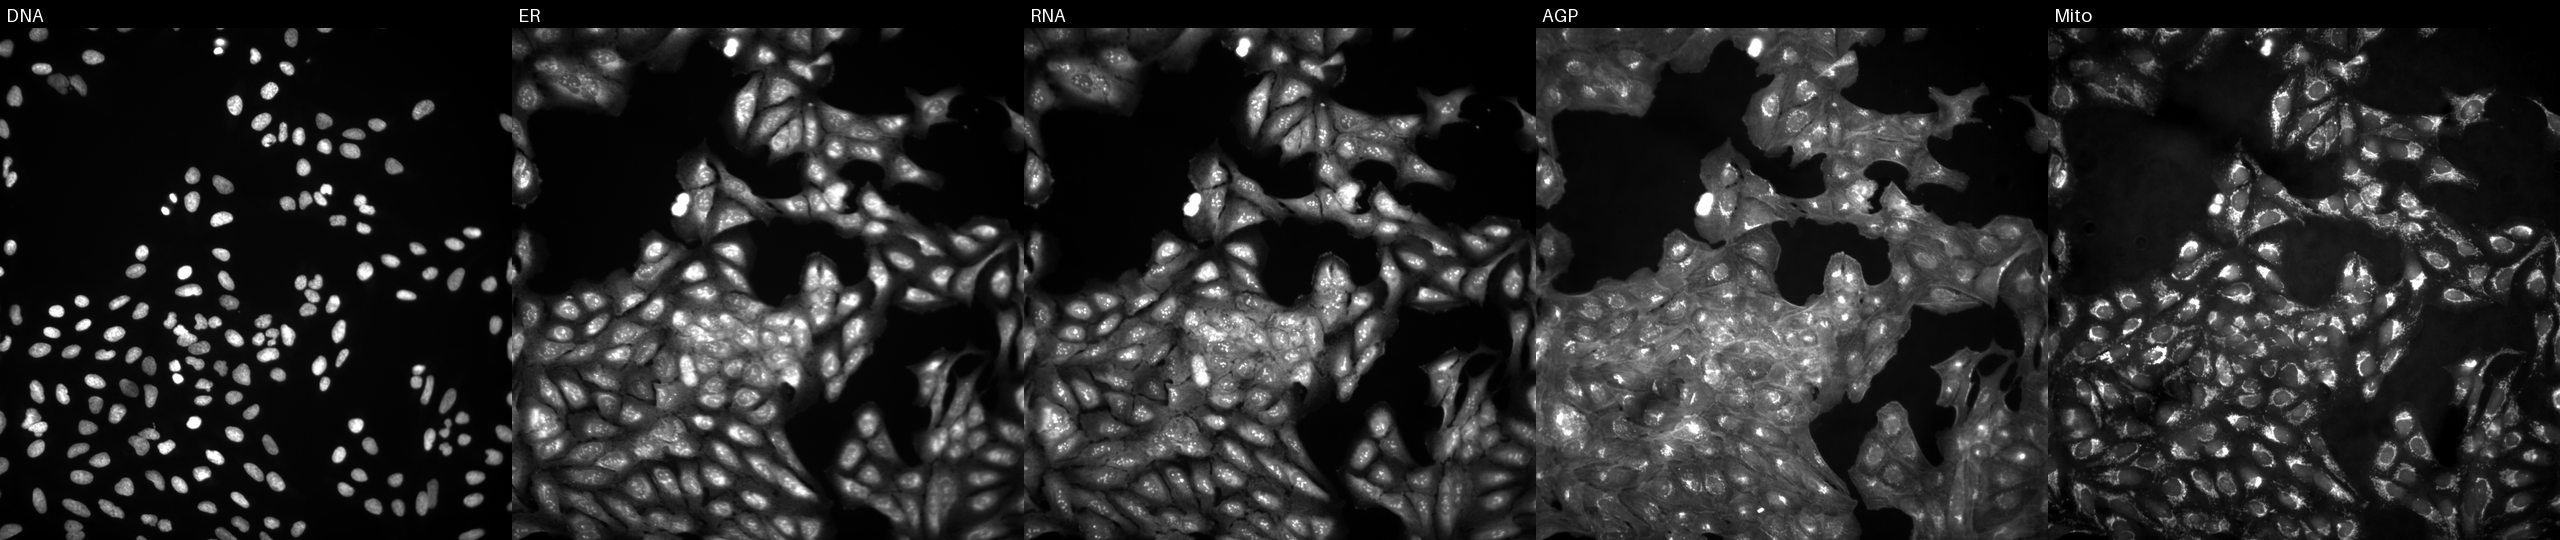
Channels (left→right): DNA, ER, RNA, AGP, and Mito. U2OS osteosarcoma cells in an empty control well (no perturbation) (JUMP id JCP2022_999999). Cell Painting assay, JUMP-CP dataset.